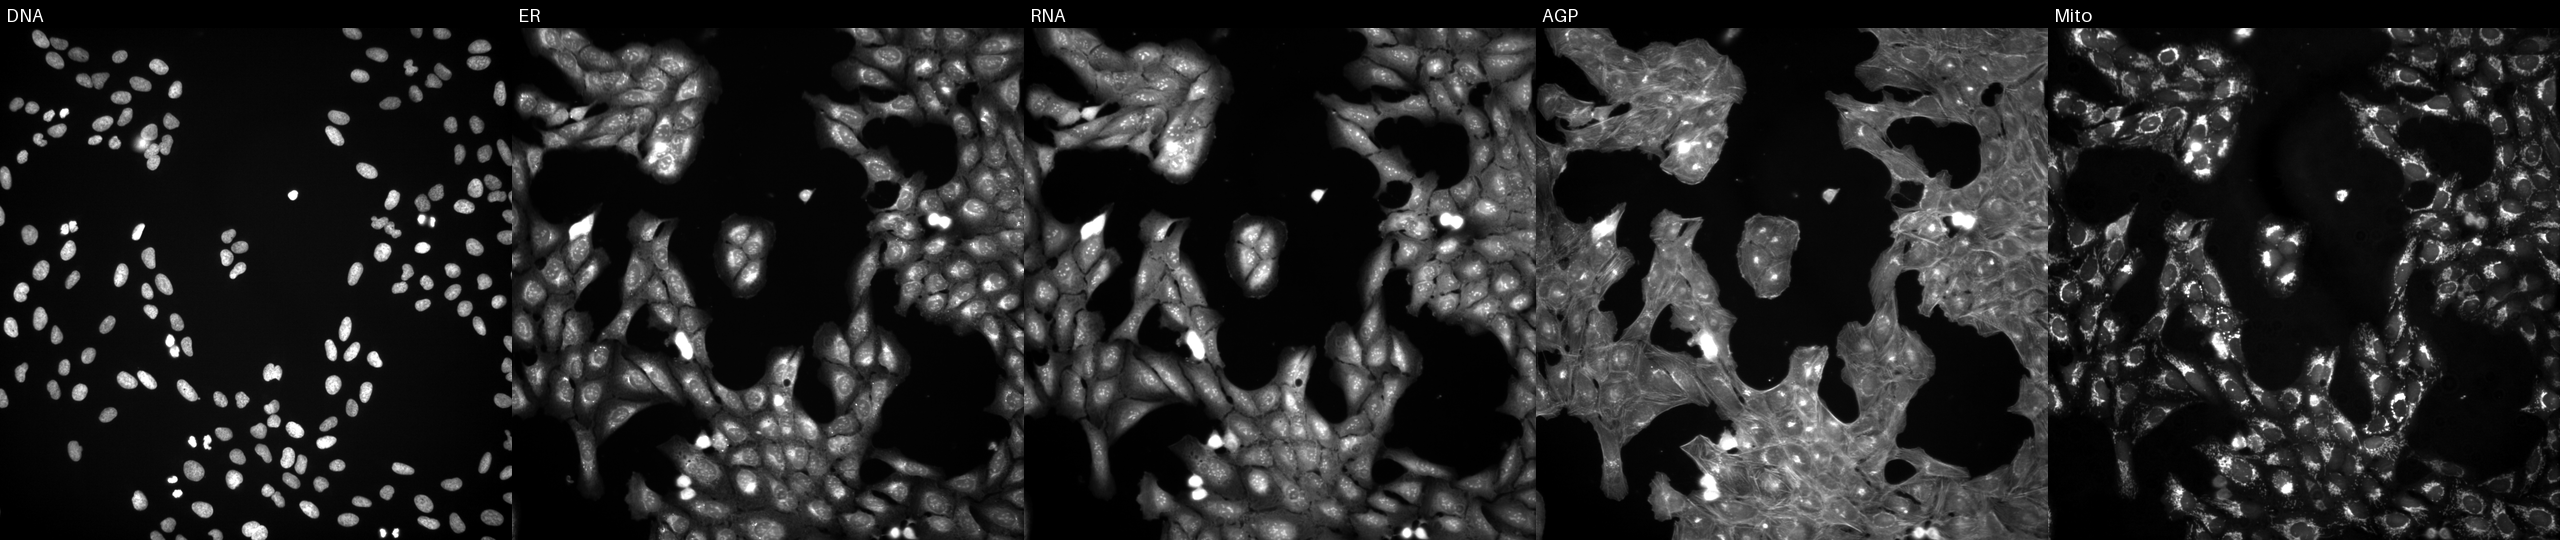
This image strip shows the five Cell Painting channels for a single field of U2OS cells perturbed with a small-molecule compound (InChIKey TZDUHAJSIBHXDL-UHFFFAOYSA-N) [SMILES: CC(OC(=O)NCC1(CC(=O)O)CCCCC1)OC(=O)C(C)C]. Panels show, left to right, Hoechst 33342, concanavalin A, SYTO 14, phalloidin and WGA, MitoTracker. Source 3, plate JCPQC053, well O18.